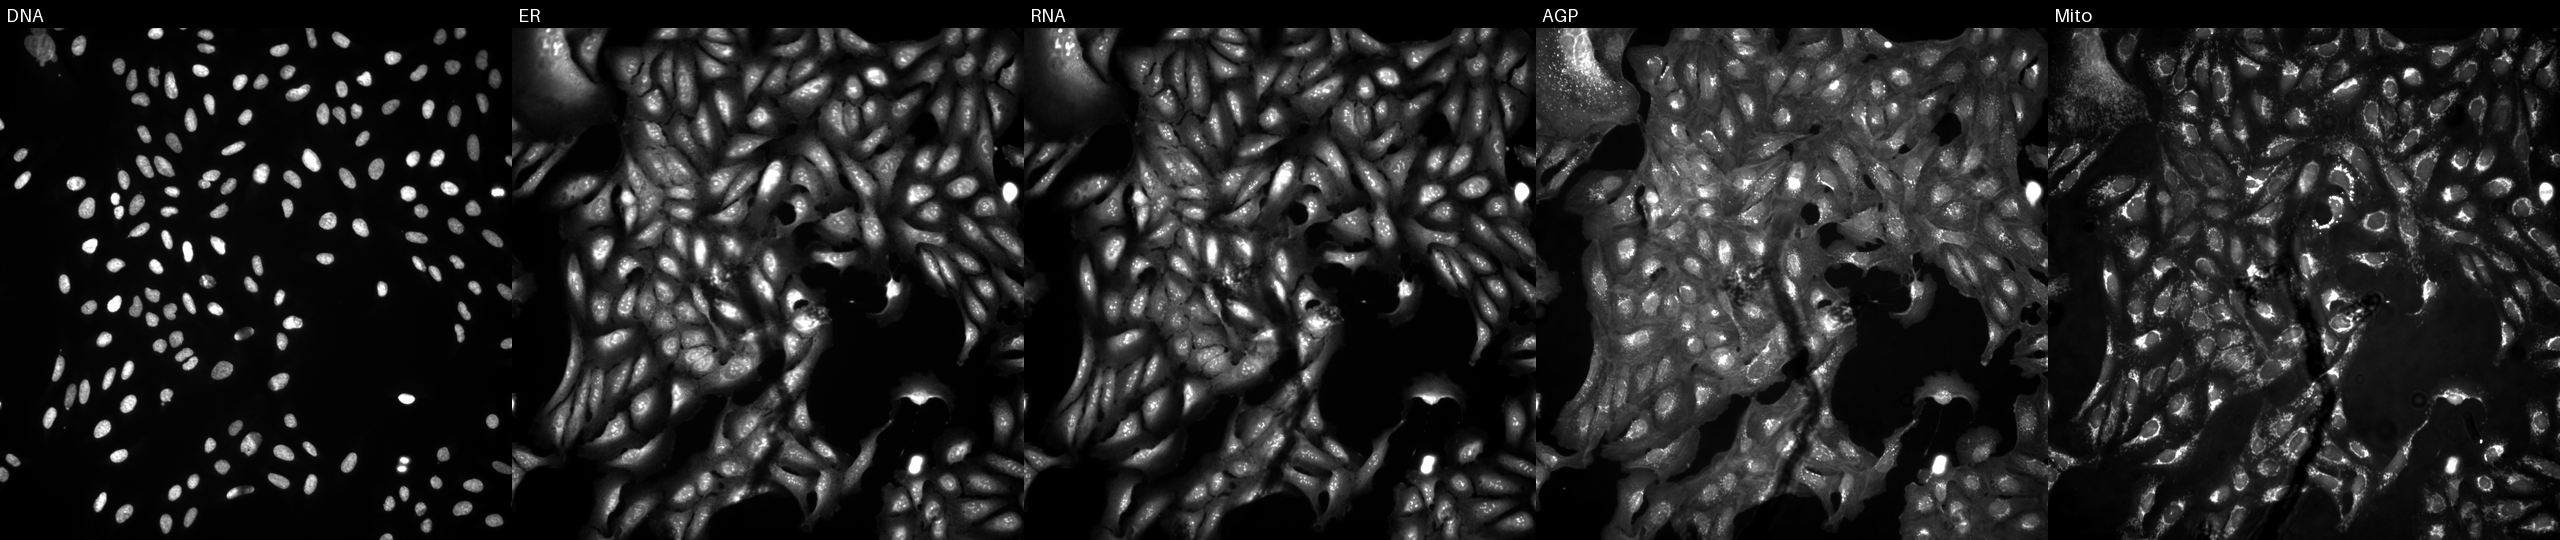
This image strip shows the five Cell Painting channels for a single field of U2OS cells untreated (empty-well control) (JUMP id JCP2022_999999). Channels (left→right): Hoechst 33342, concanavalin A, SYTO 14, phalloidin and WGA, MitoTracker. Source 4, plate BR00124793, well G01.